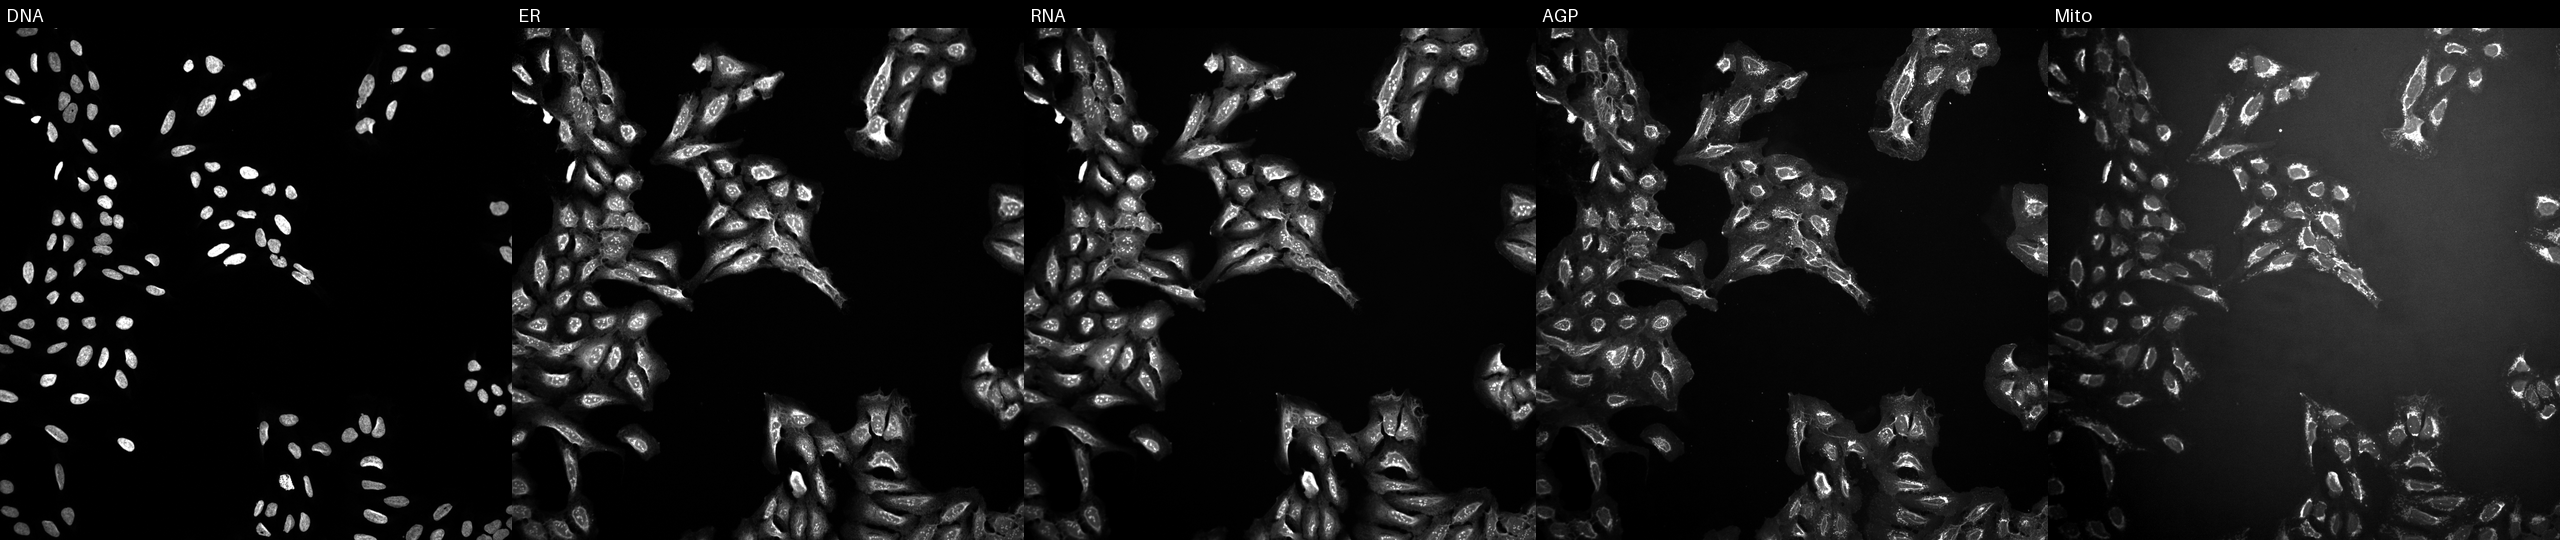
Panels show, left to right, DNA, ER, RNA, AGP, and Mito. U2OS osteosarcoma cells treated with a small-molecule compound (InChIKey NUKYPUAOHBNCPY-UHFFFAOYSA-N) [SMILES: N=c1cc[nH]cc1] (JUMP id JCP2022_061437). Cell Painting assay, JUMP-CP dataset. Source 10, plate Dest210803-153958, well B18.